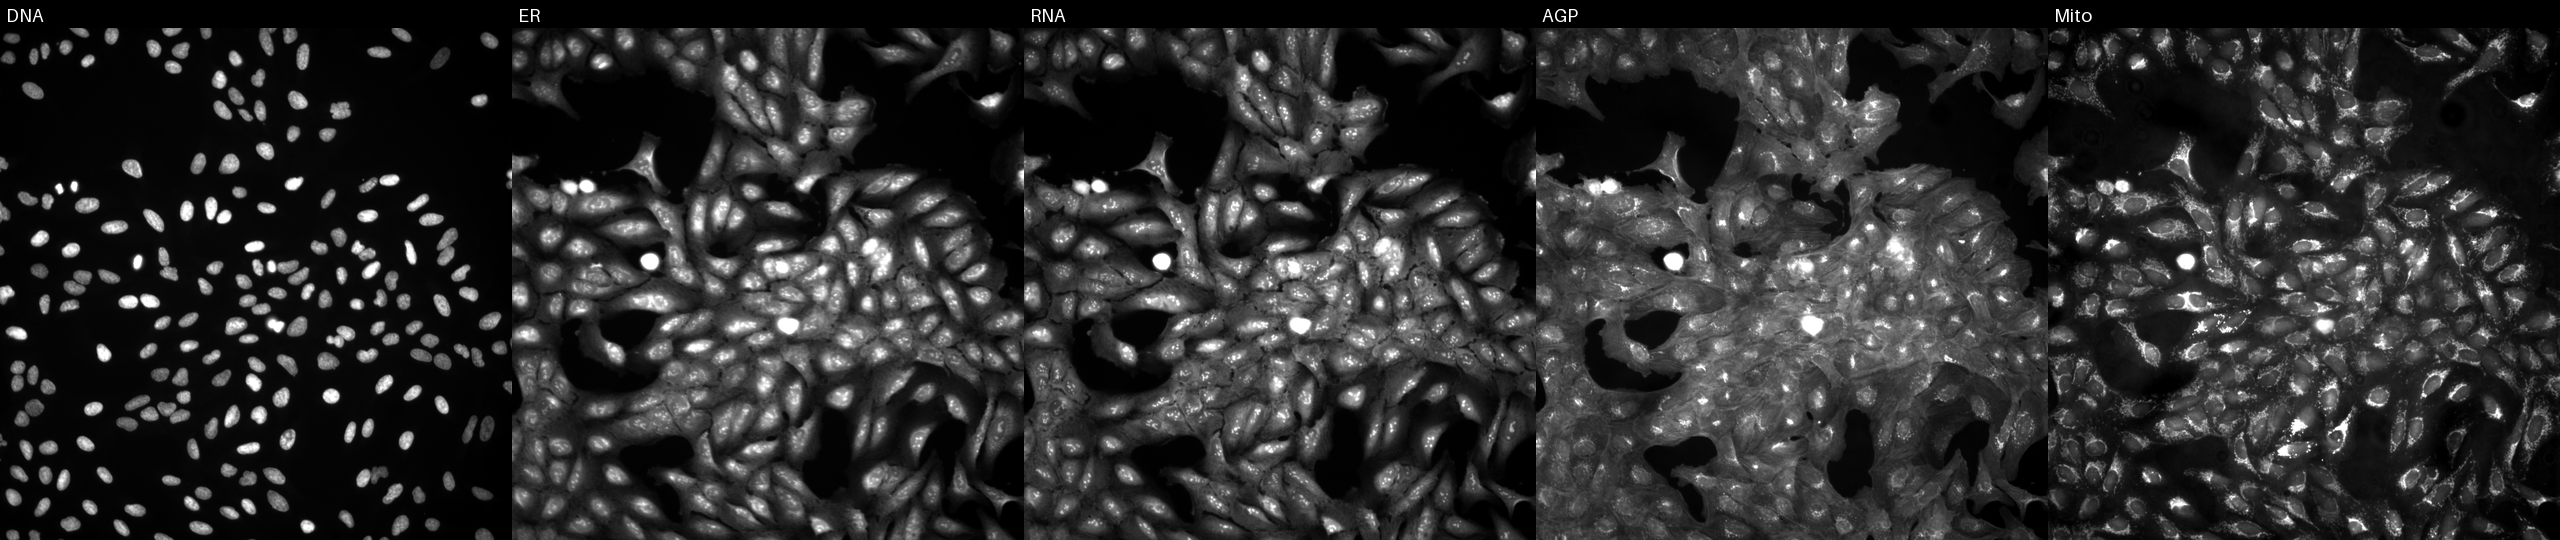
High-content fluorescence microscopy (Cell Painting). Cell line: U2OS. Perturbation: in an empty control well (no perturbation). Panels show, left to right, Hoechst 33342, concanavalin A, SYTO 14, phalloidin and WGA, MitoTracker.